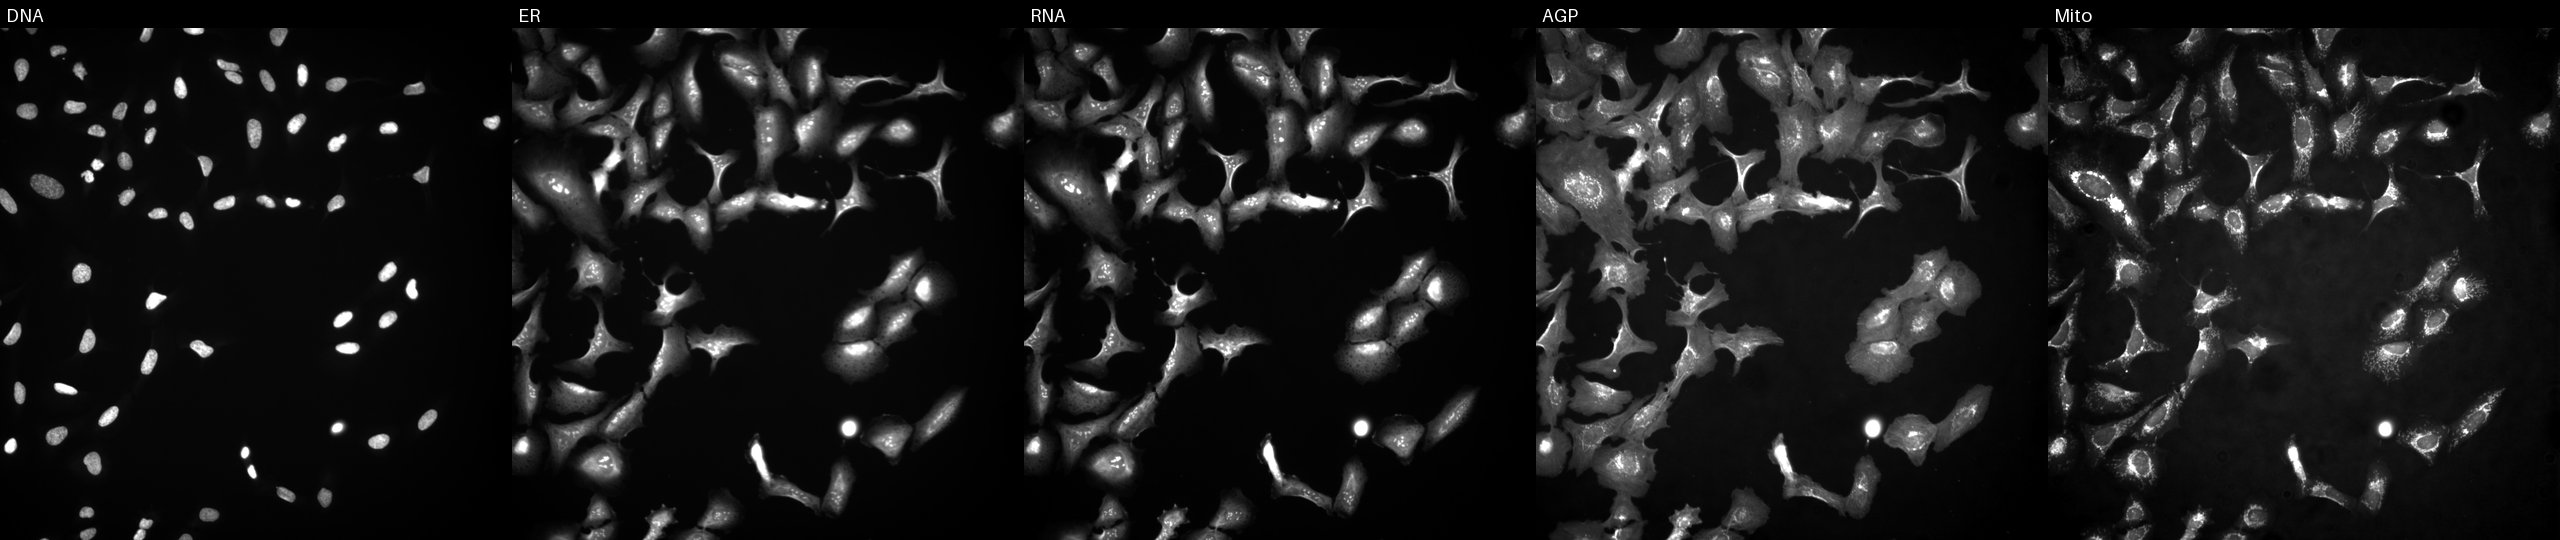
High-content fluorescence microscopy (Cell Painting). Cell line: U2OS. Perturbation: with SNF8 overexpressed (ORF). From left to right: DNA, ER, RNA, AGP, and Mito.